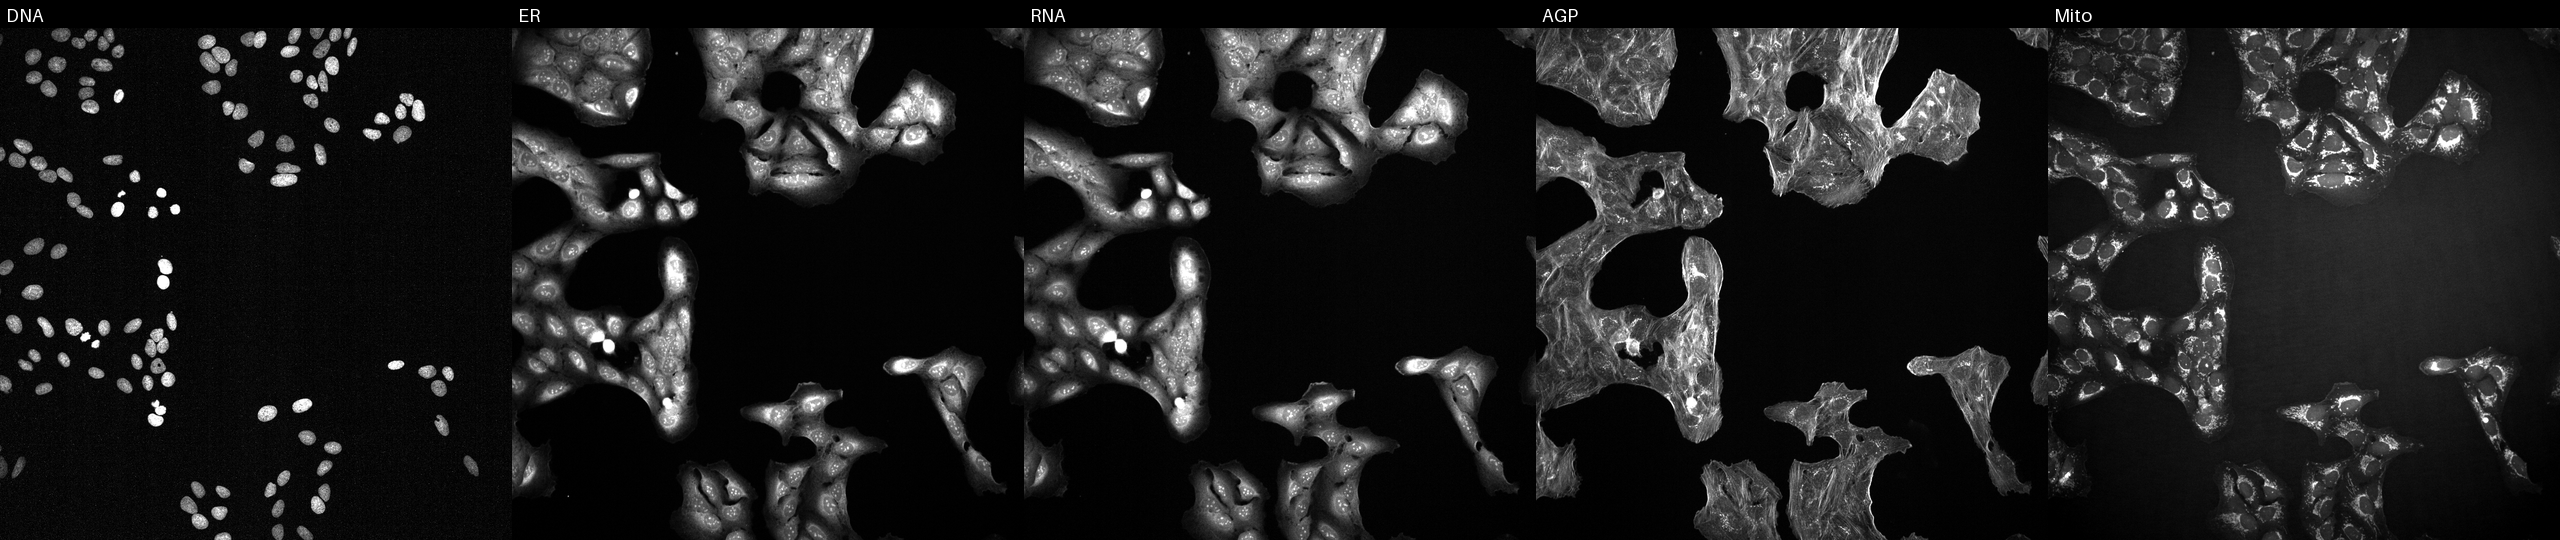
High-content fluorescence microscopy (Cell Painting). Cell line: U2OS. Perturbation: perturbed with a small-molecule compound. The five panels, left to right, show DNA (nuclei); ER (endoplasmic reticulum); RNA (nucleoli and cytoplasmic RNA); AGP (actin cytoskeleton, Golgi, and plasma membrane); Mito (mitochondria).